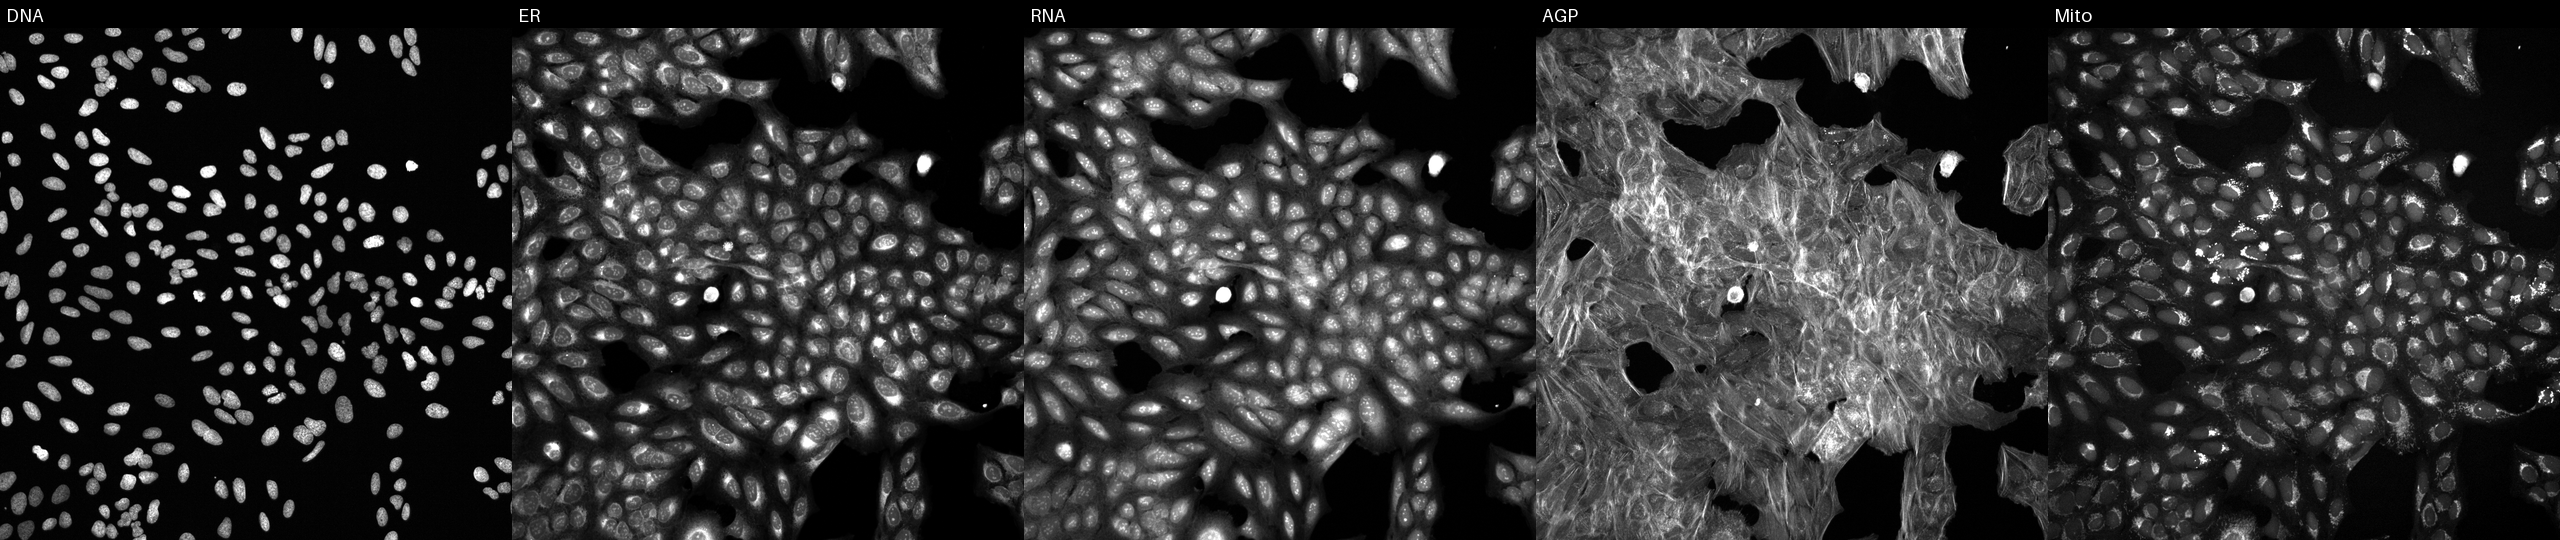
Five-channel Cell Painting image of U2OS cells perturbed with a small-molecule compound (InChIKey NJBCIUNOCNOJNZ-UHFFFAOYSA-N) (JUMP id JCP2022_059318). The five panels, left to right, show Hoechst 33342, concanavalin A, SYTO 14, phalloidin and WGA, MitoTracker. Source 6, plate 110000293083, well O09.